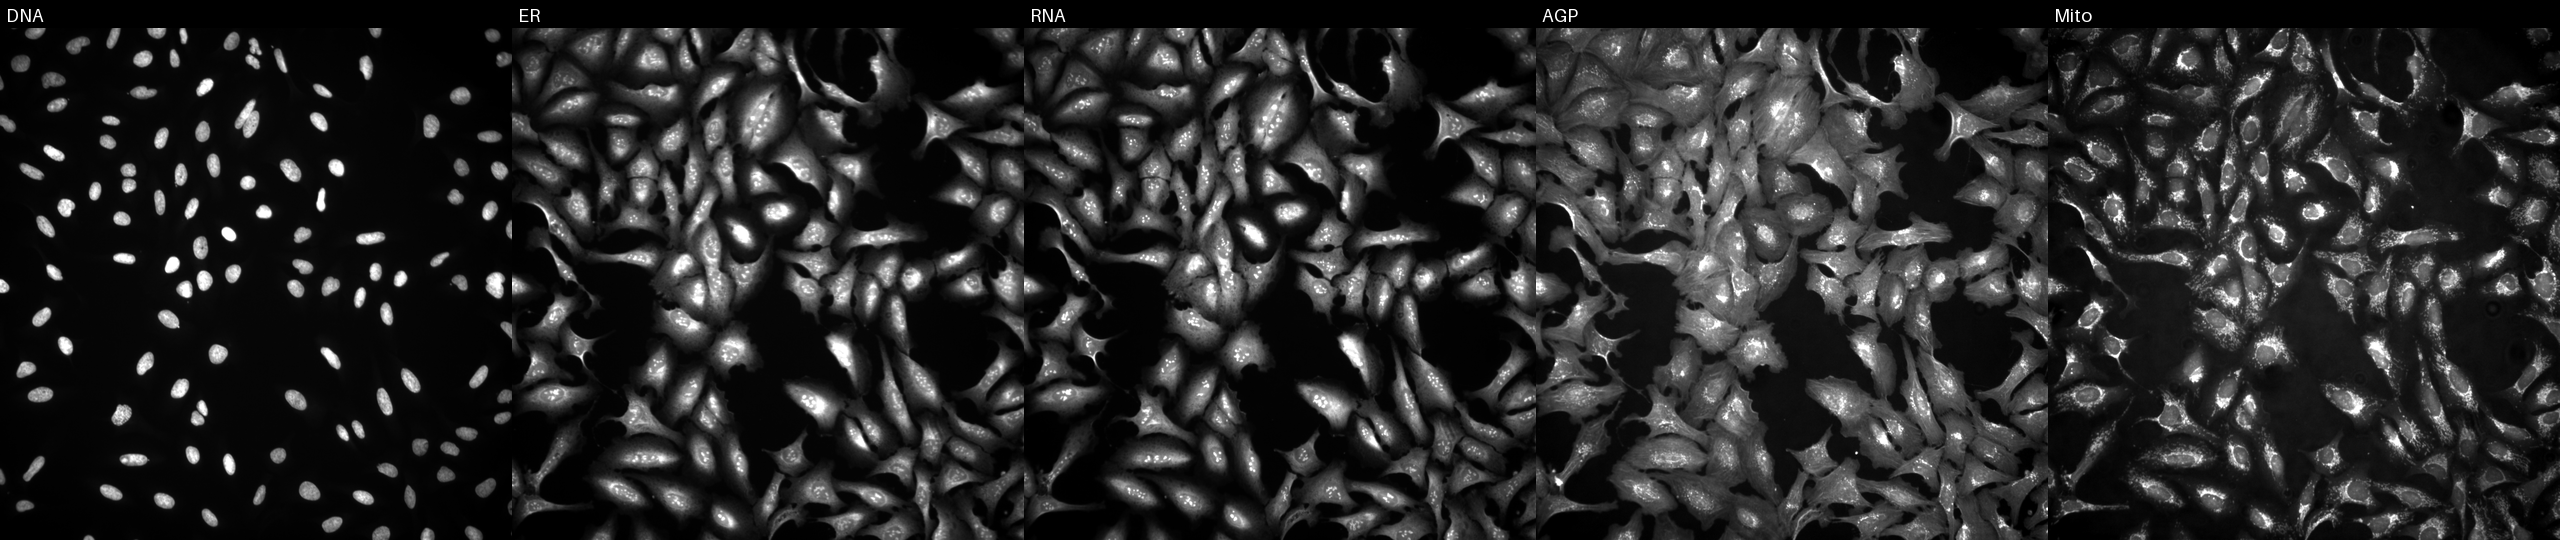
Channels (left→right): DNA, ER, RNA, AGP, and Mito. U2OS osteosarcoma cells overexpressing IFI6 via ORF transduction. Cell Painting assay, JUMP-CP dataset.